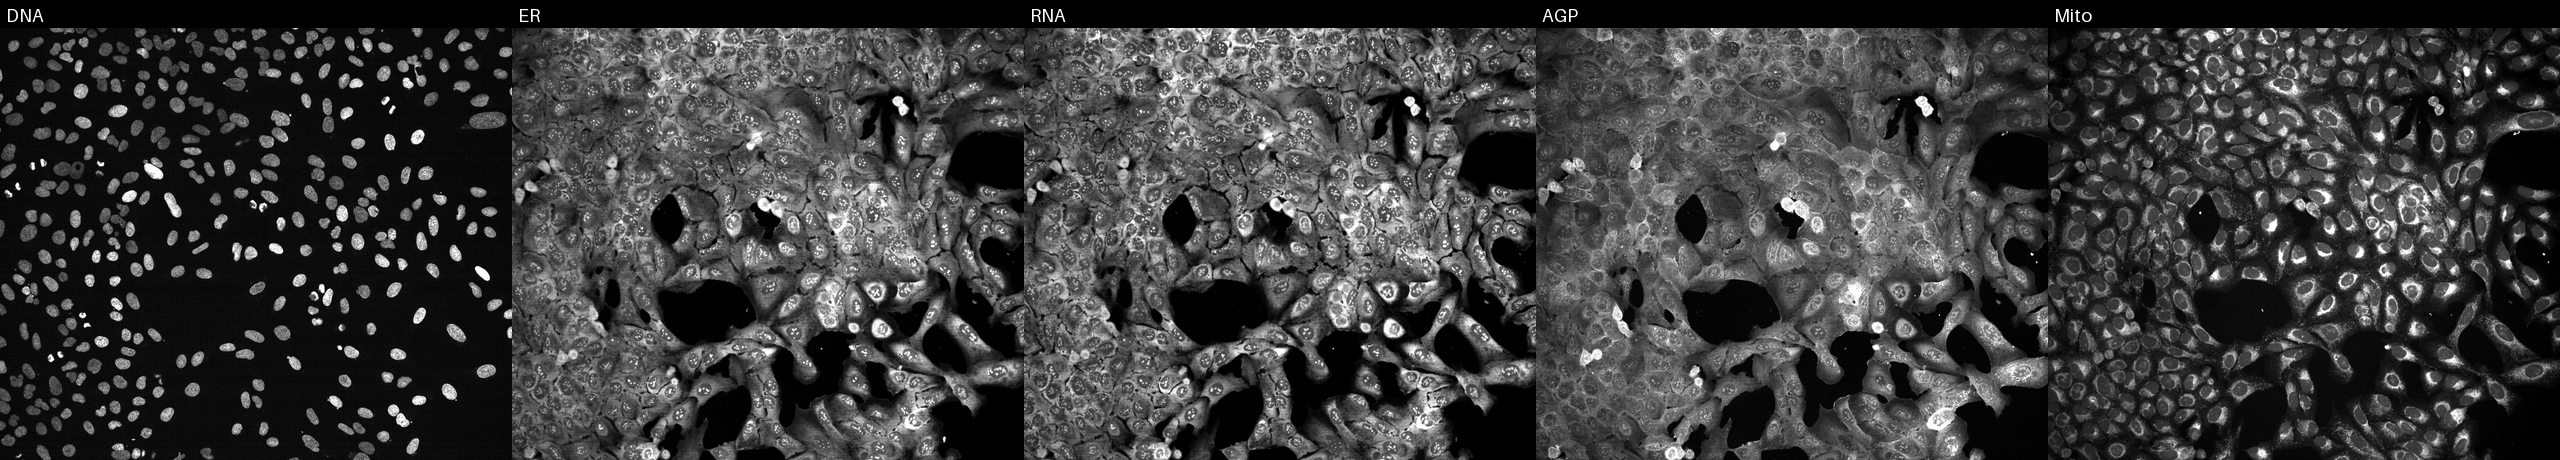
This image strip shows the five Cell Painting channels for a single field of U2OS cells with CWC27 knocked out by CRISPR (JUMP id JCP2022_801593). Channels (left→right): DNA (nuclei); ER (endoplasmic reticulum); RNA (nucleoli and cytoplasmic RNA); AGP (actin cytoskeleton, Golgi, and plasma membrane); Mito (mitochondria).